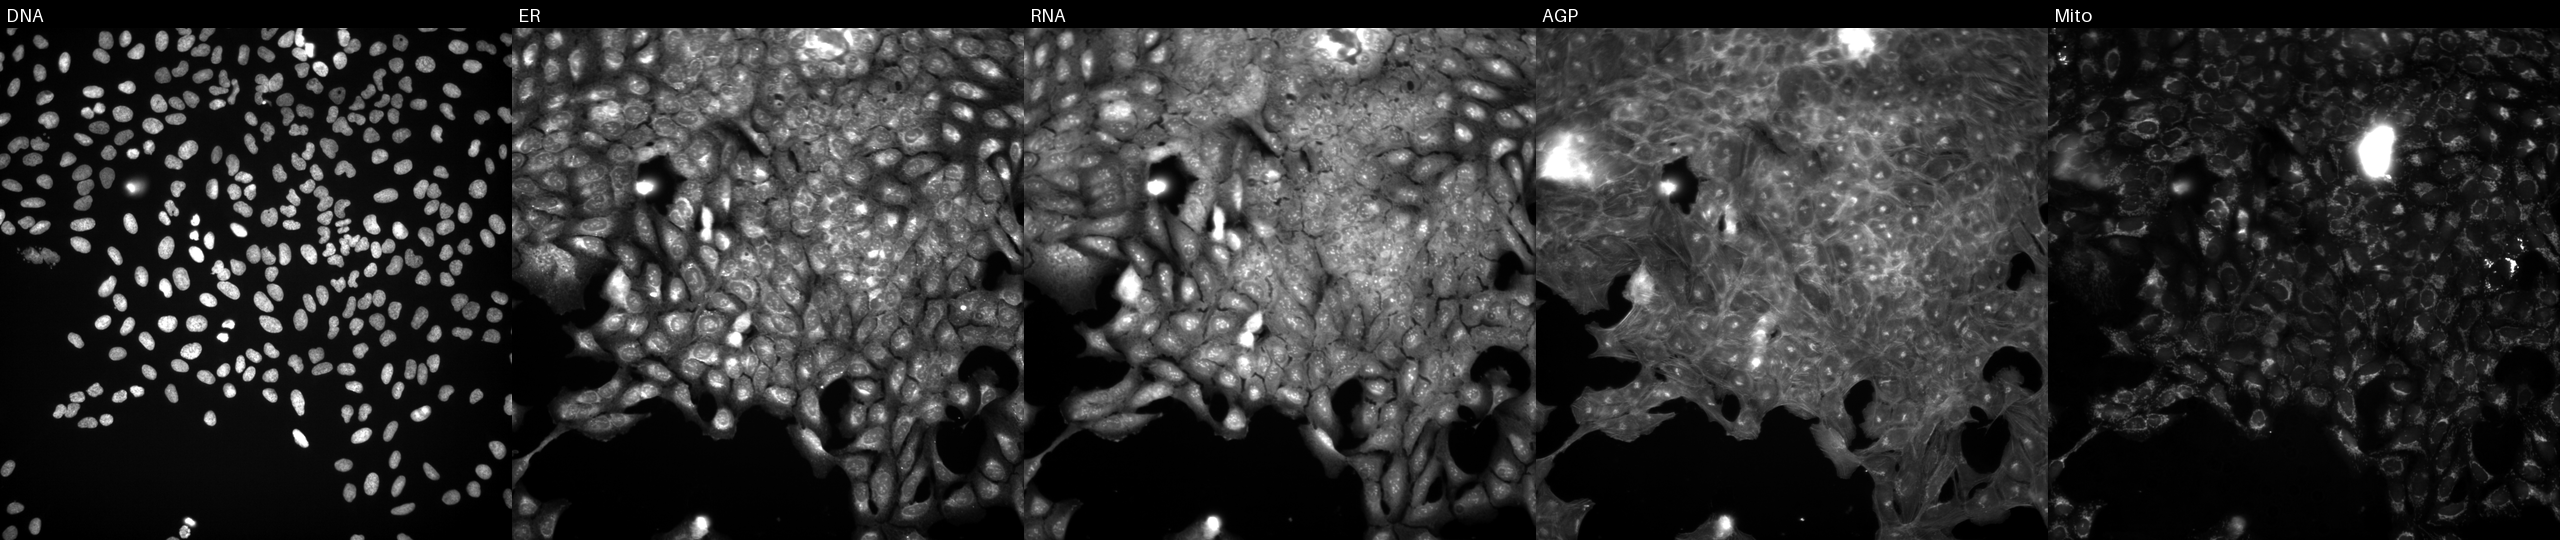
Panels show, left to right, Hoechst 33342, concanavalin A, SYTO 14, phalloidin and WGA, MitoTracker. U2OS osteosarcoma cells exposed to a small-molecule compound (InChIKey NUKYPUAOHBNCPY-UHFFFAOYSA-N). Cell Painting assay, JUMP-CP dataset.